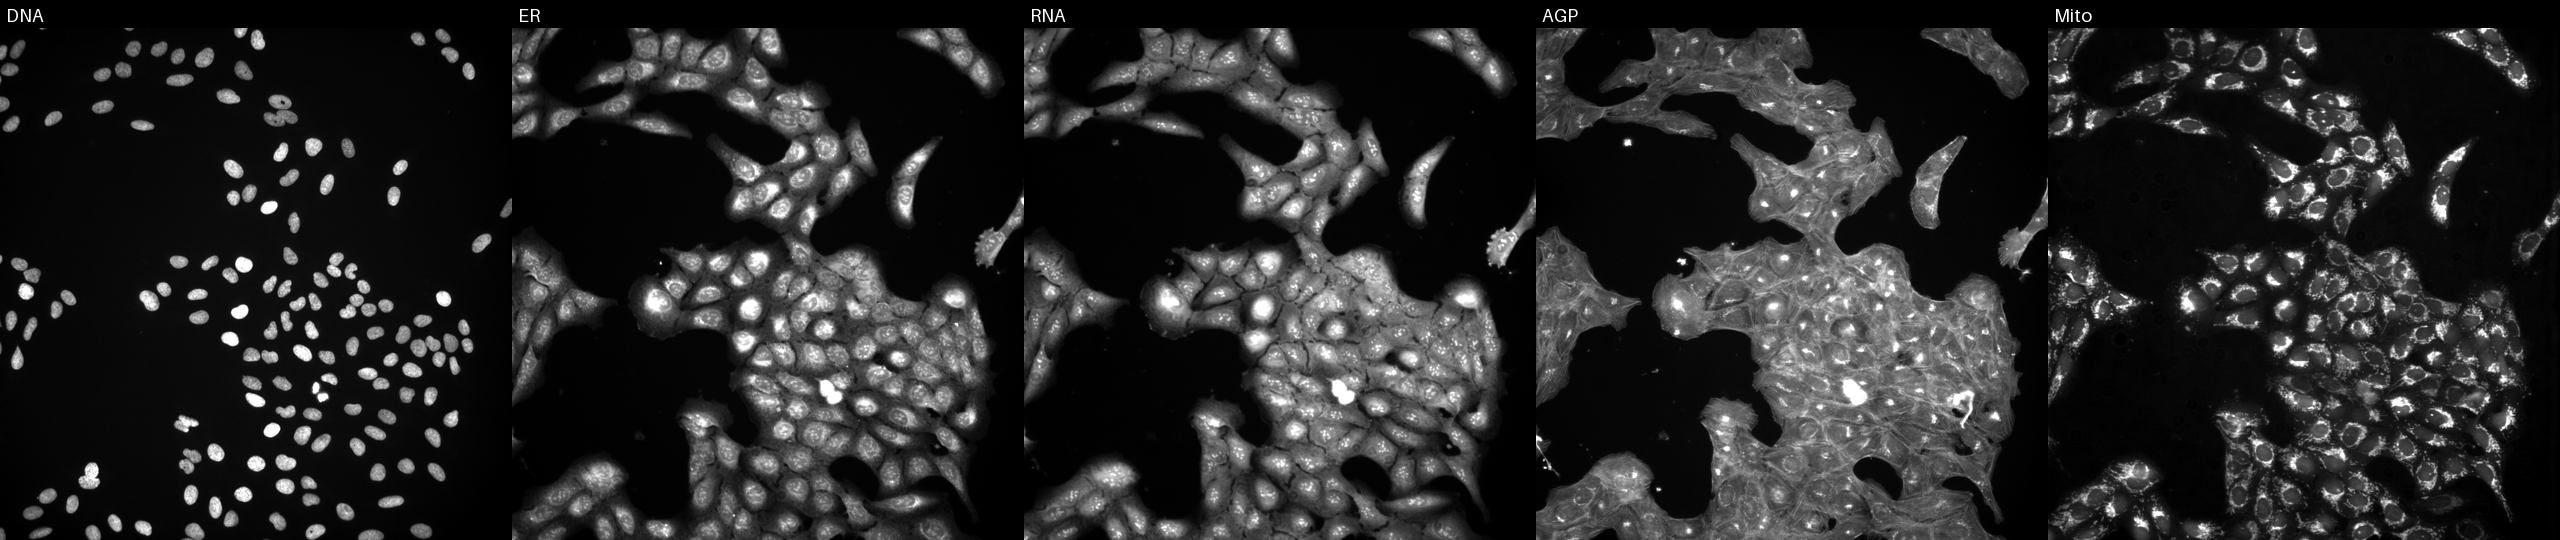
Five-channel Cell Painting image of U2OS cells perturbed with a small-molecule compound (InChIKey ALBKMJDFBZVHAK-UHFFFAOYSA-N) (JUMP id JCP2022_002118). From left to right: DNA (nuclei); ER (endoplasmic reticulum); RNA (nucleoli and cytoplasmic RNA); AGP (actin cytoskeleton, Golgi, and plasma membrane); Mito (mitochondria).